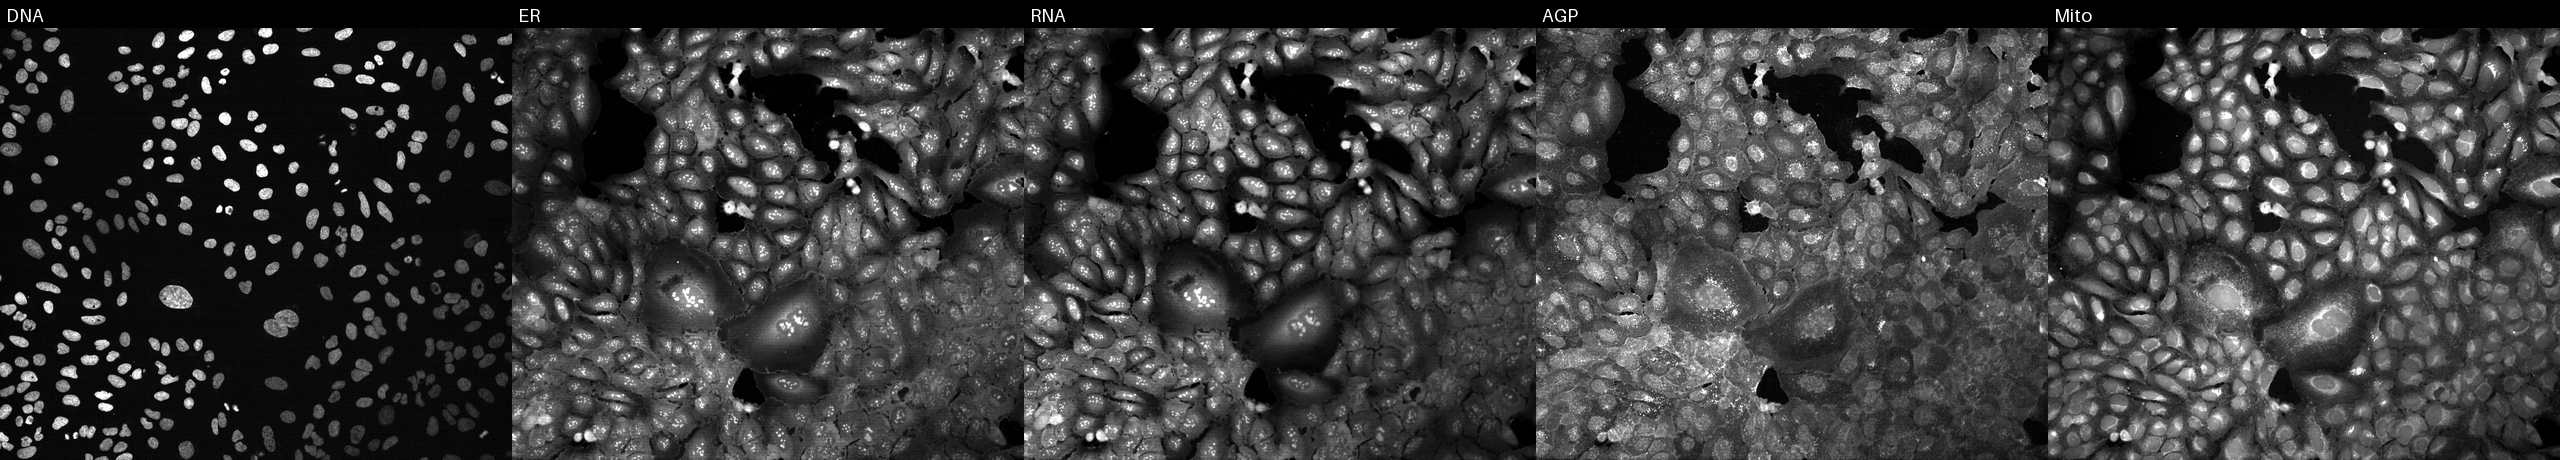
Five-channel Cell Painting image of U2OS cells following CRISPR knockout of HLA-E (JUMP id JCP2022_803132). From left to right: DNA (nuclei); ER (endoplasmic reticulum); RNA (nucleoli and cytoplasmic RNA); AGP (actin cytoskeleton, Golgi, and plasma membrane); Mito (mitochondria).